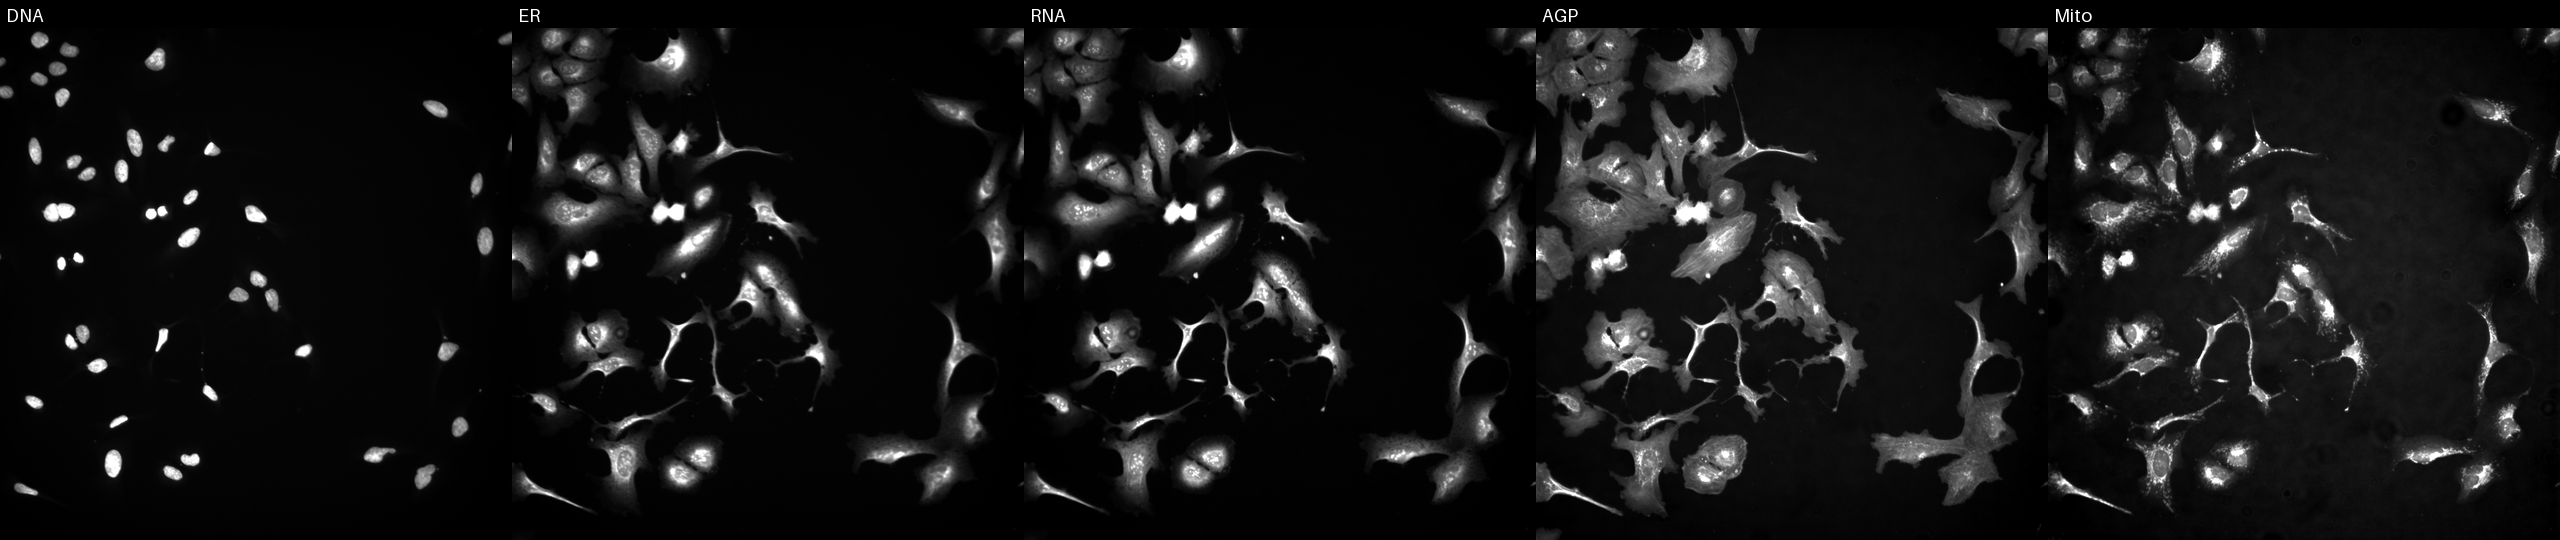
Five-channel Cell Painting image of U2OS cells transduced with an ORF construct for CHKA (JUMP id JCP2022_914341). From left to right: Hoechst 33342, concanavalin A, SYTO 14, phalloidin and WGA, MitoTracker.